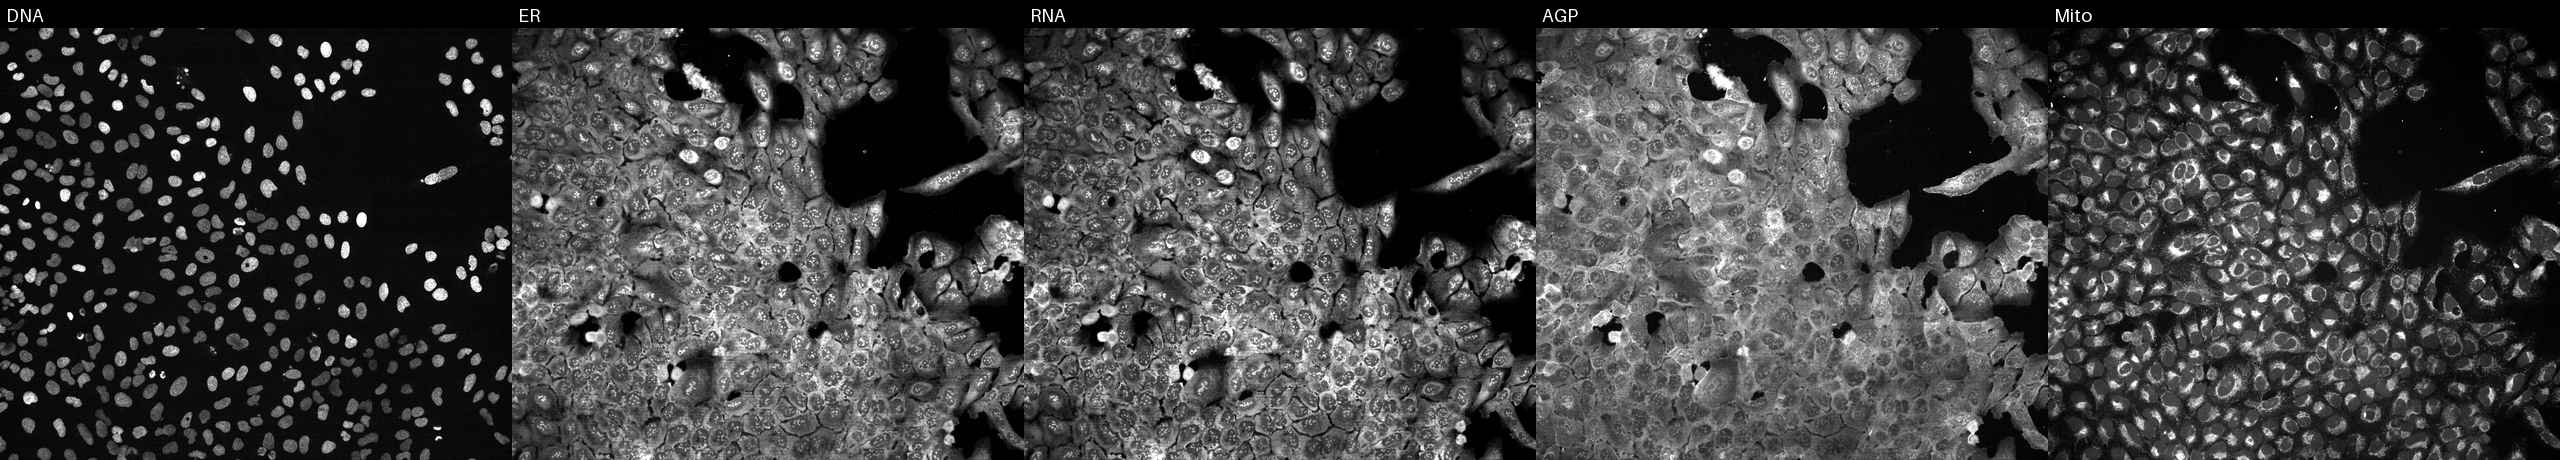
Channels (left→right): DNA, ER, RNA, AGP, and Mito. U2OS osteosarcoma cells following CRISPR knockout of NANS. Cell Painting assay, JUMP-CP dataset. Source 13, plate CP-CC9-R3-01, well L12.